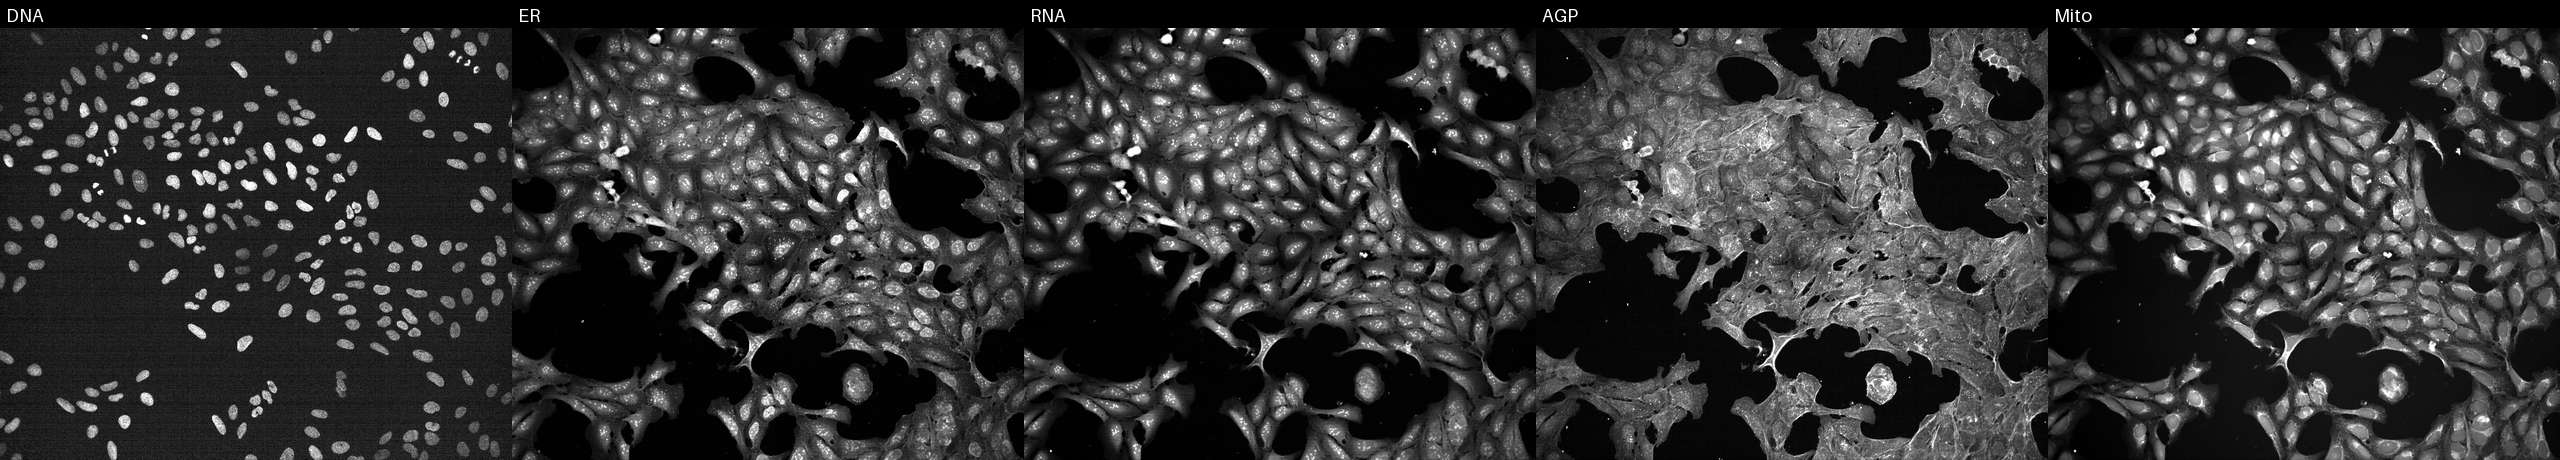
U2OS cells, Cell Painting assay, exposed to a small-molecule compound (JUMP id JCP2022_066287). Channels (left→right): DNA, ER, RNA, AGP, and Mito. Each panel is percentile-stretched 16-bit fluorescence.